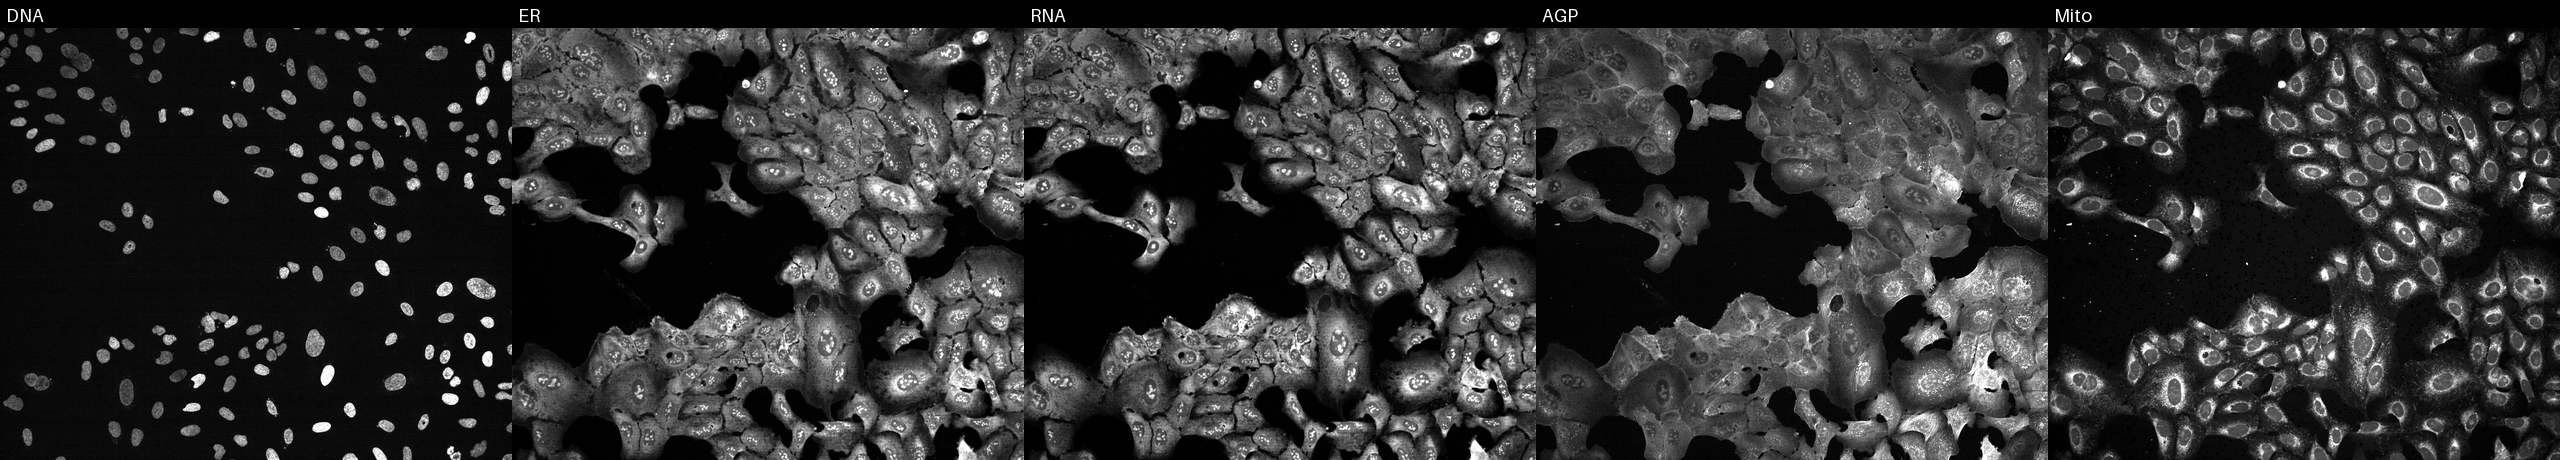
The five panels, left to right, show DNA (nuclei); ER (endoplasmic reticulum); RNA (nucleoli and cytoplasmic RNA); AGP (actin cytoskeleton, Golgi, and plasma membrane); Mito (mitochondria). U2OS osteosarcoma cells following CRISPR knockout of TAZ. Cell Painting assay, JUMP-CP dataset.